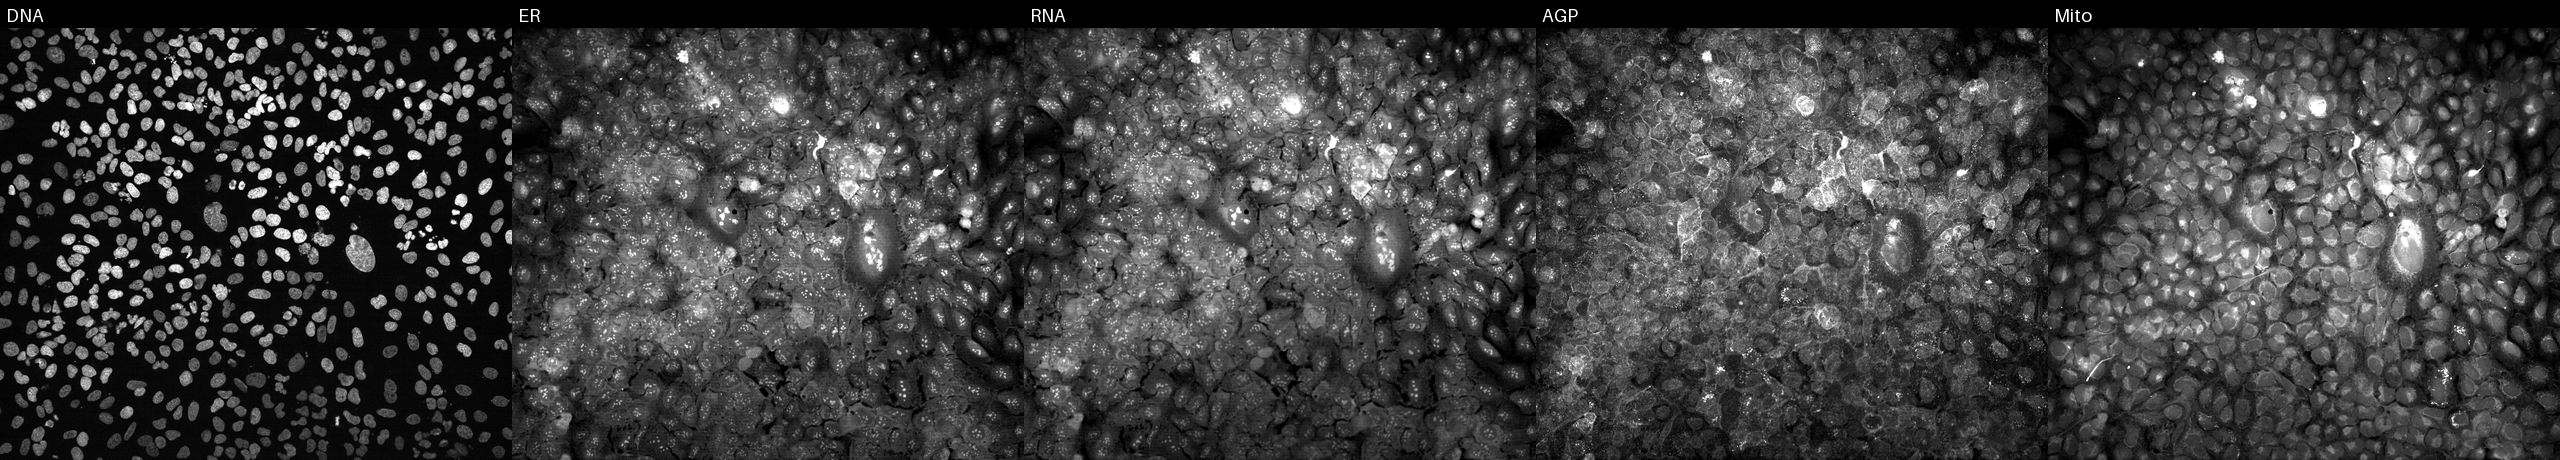
Five-channel Cell Painting image of U2OS cells CRISPR-edited to disrupt CA10 (JUMP id JCP2022_800972). Panels show, left to right, DNA (nuclei); ER (endoplasmic reticulum); RNA (nucleoli and cytoplasmic RNA); AGP (actin cytoskeleton, Golgi, and plasma membrane); Mito (mitochondria).